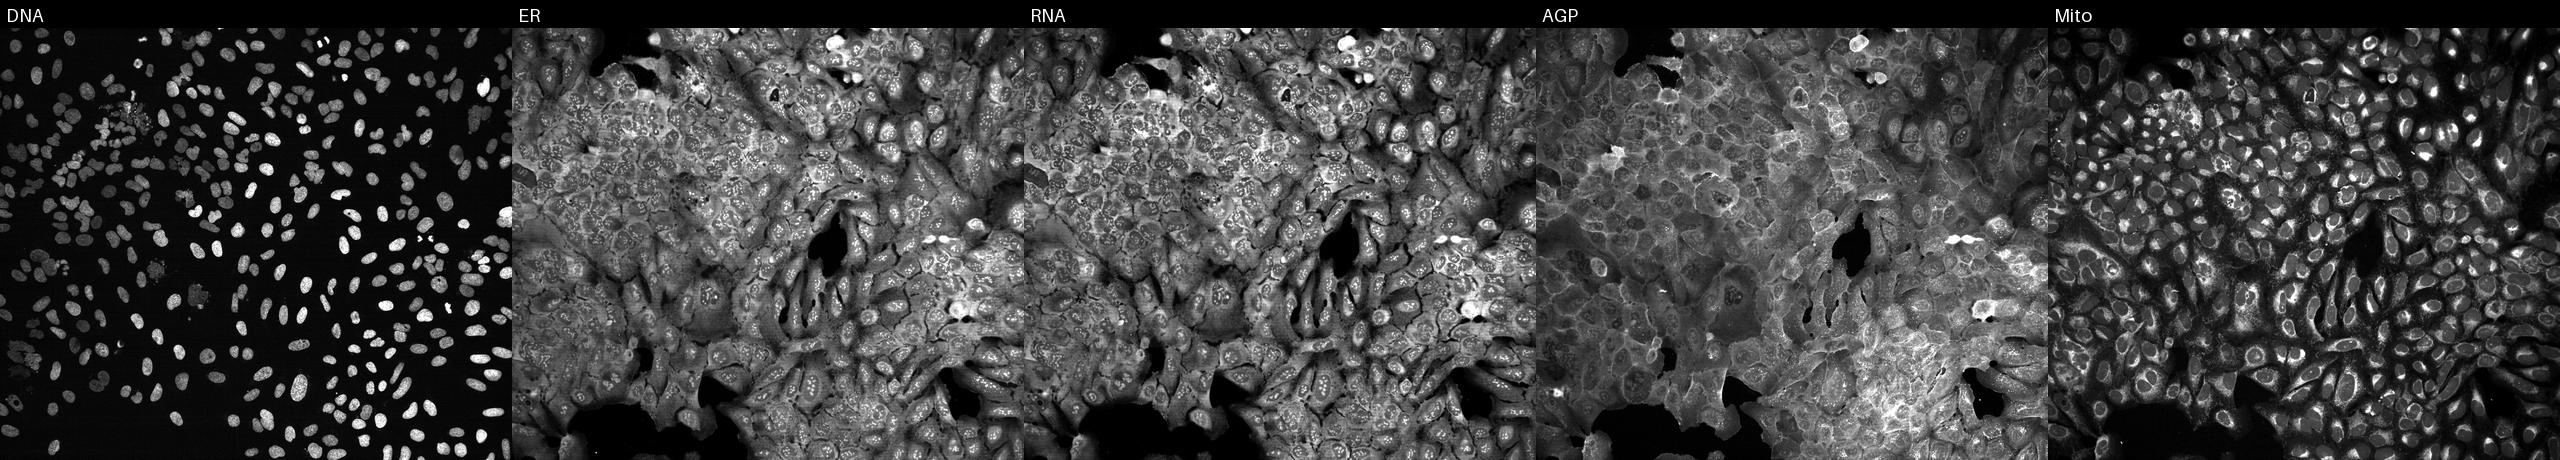
This image strip shows the five Cell Painting channels for a single field of U2OS cells CRISPR-edited to disrupt RNF25 (JUMP id JCP2022_806063). Channels (left→right): Hoechst 33342, concanavalin A, SYTO 14, phalloidin and WGA, MitoTracker. Source 13, plate CP-CC9-R6-19, well F04.